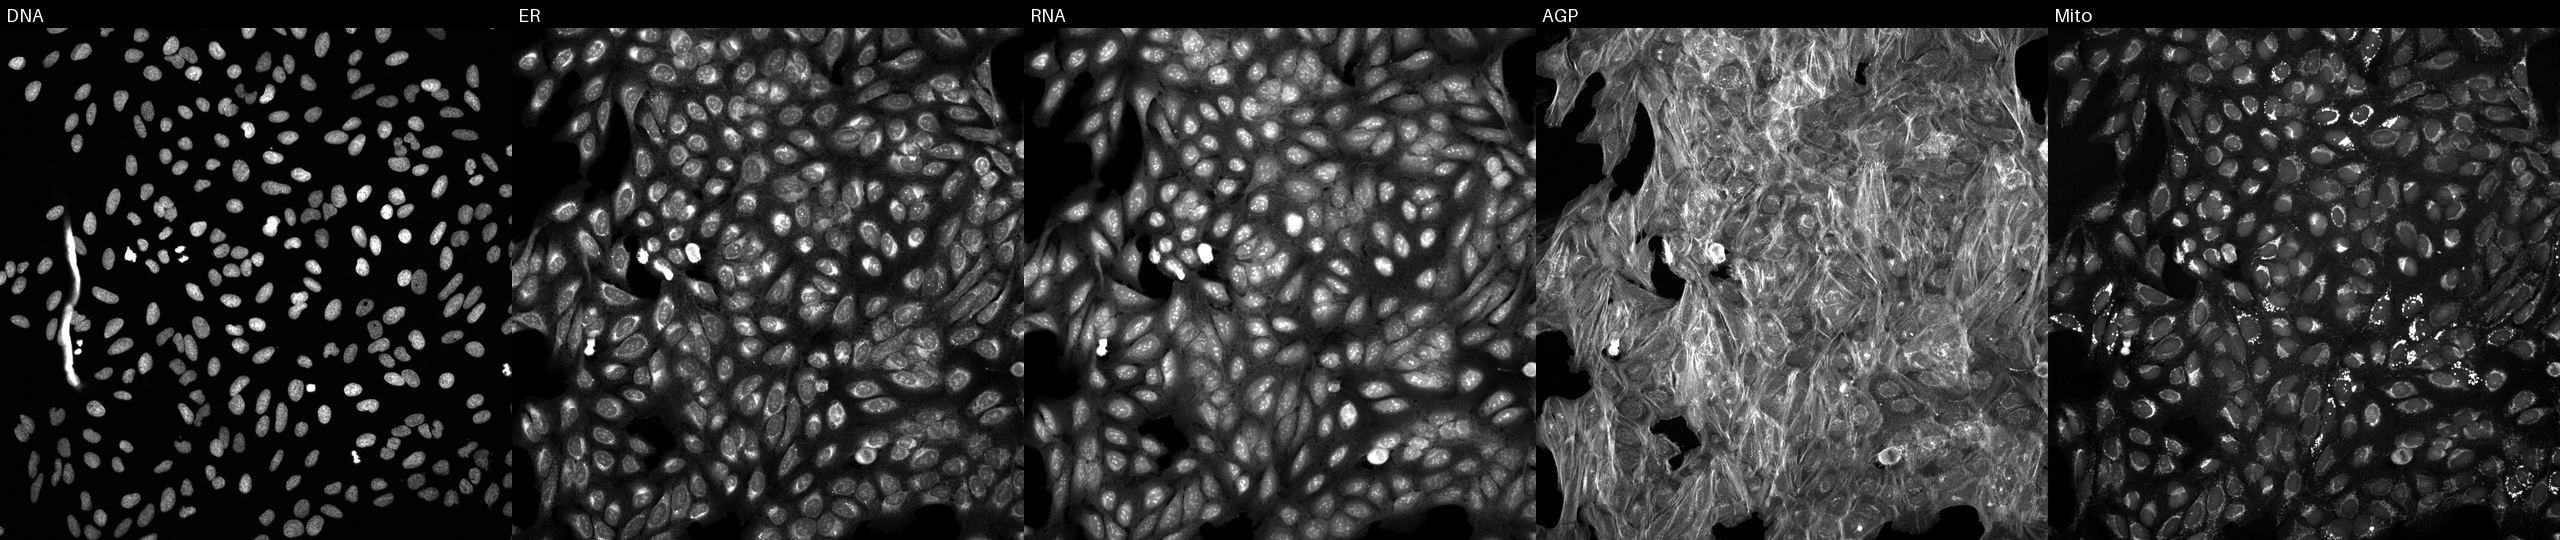
Channels (left→right): DNA (nuclei); ER (endoplasmic reticulum); RNA (nucleoli and cytoplasmic RNA); AGP (actin cytoskeleton, Golgi, and plasma membrane); Mito (mitochondria). U2OS osteosarcoma cells perturbed with a small-molecule compound (InChIKey YKWYYEZLQSOMDS-UHFFFAOYSA-N) (JUMP id JCP2022_109116). Cell Painting assay, JUMP-CP dataset.